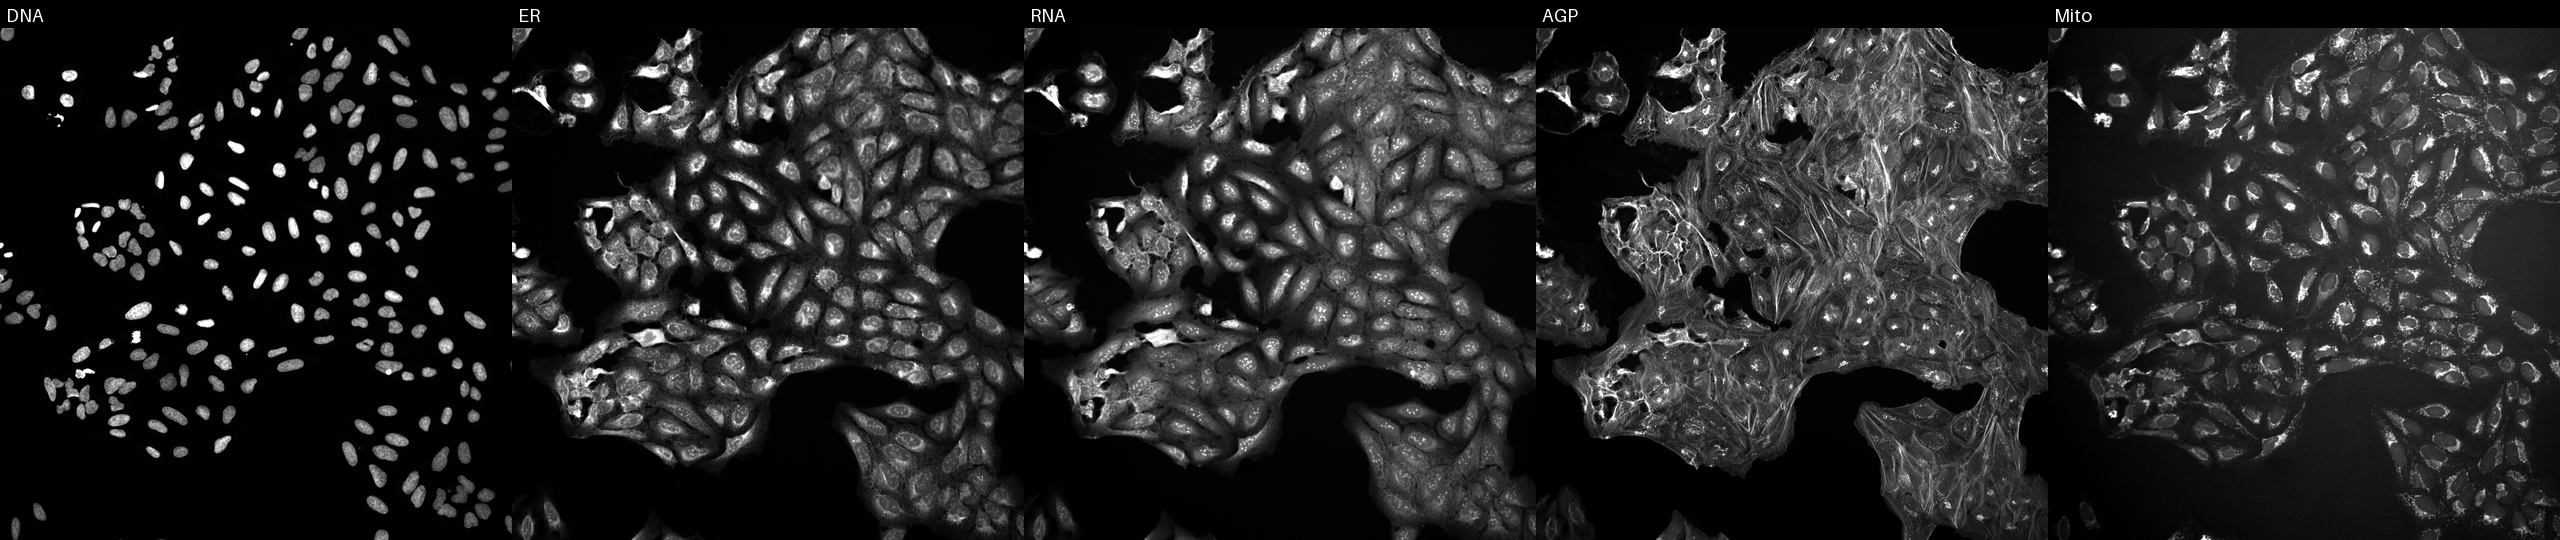
Panels show, left to right, DNA, ER, RNA, AGP, and Mito. U2OS osteosarcoma cells in an empty control well (no perturbation) (JUMP id JCP2022_999999). Cell Painting assay, JUMP-CP dataset.